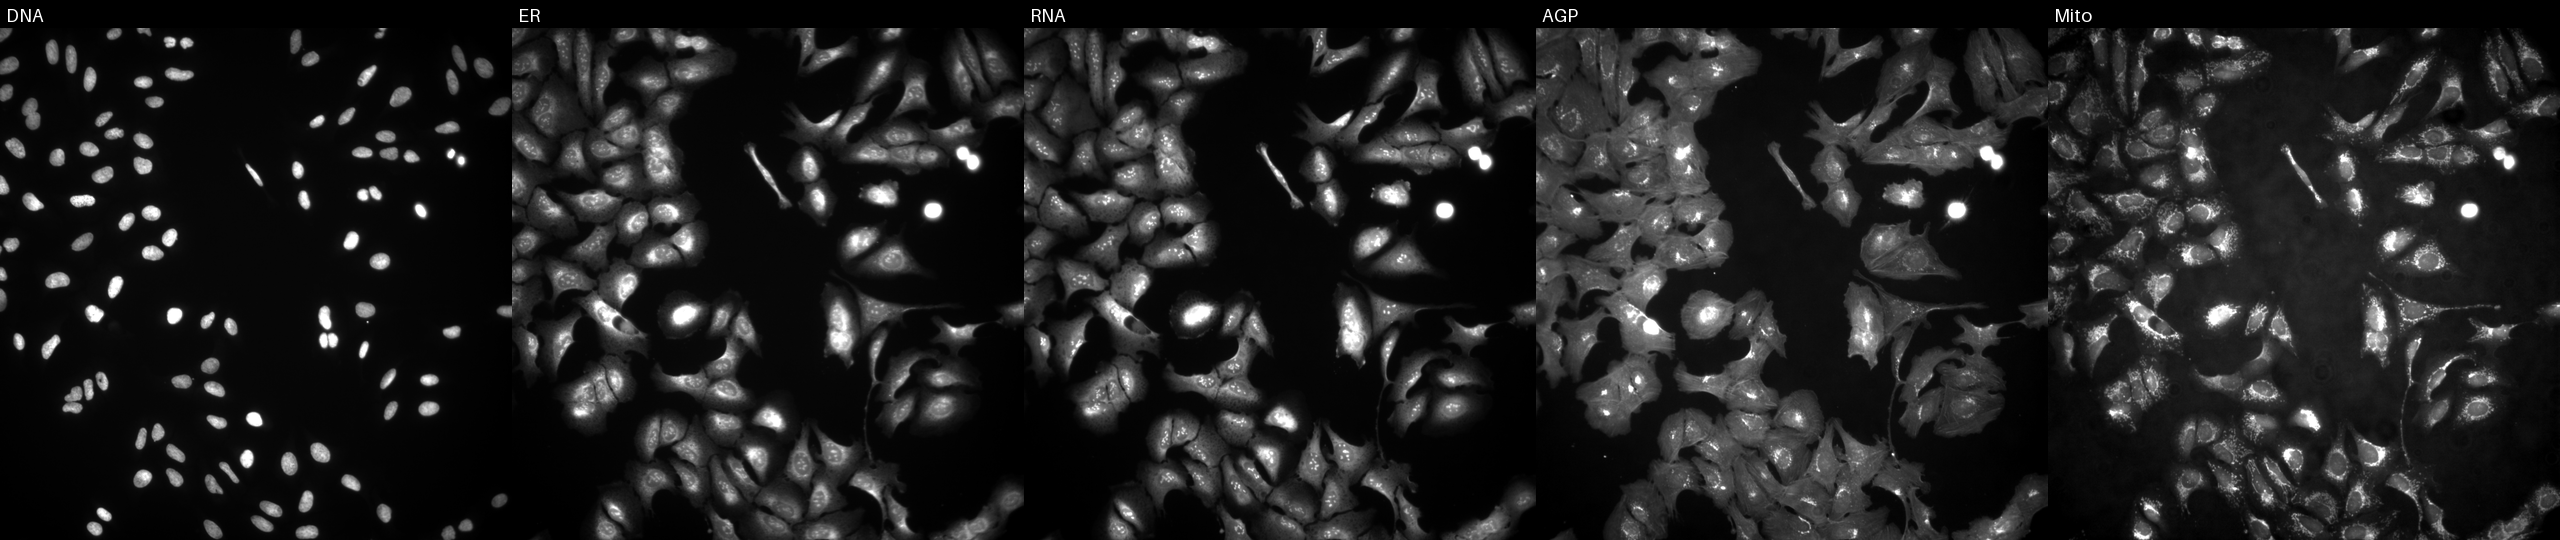
High-content fluorescence microscopy (Cell Painting). Cell line: U2OS. Perturbation: with TIMM8A overexpressed (ORF) (JUMP id JCP2022_900408). From left to right: DNA, ER, RNA, AGP, and Mito.